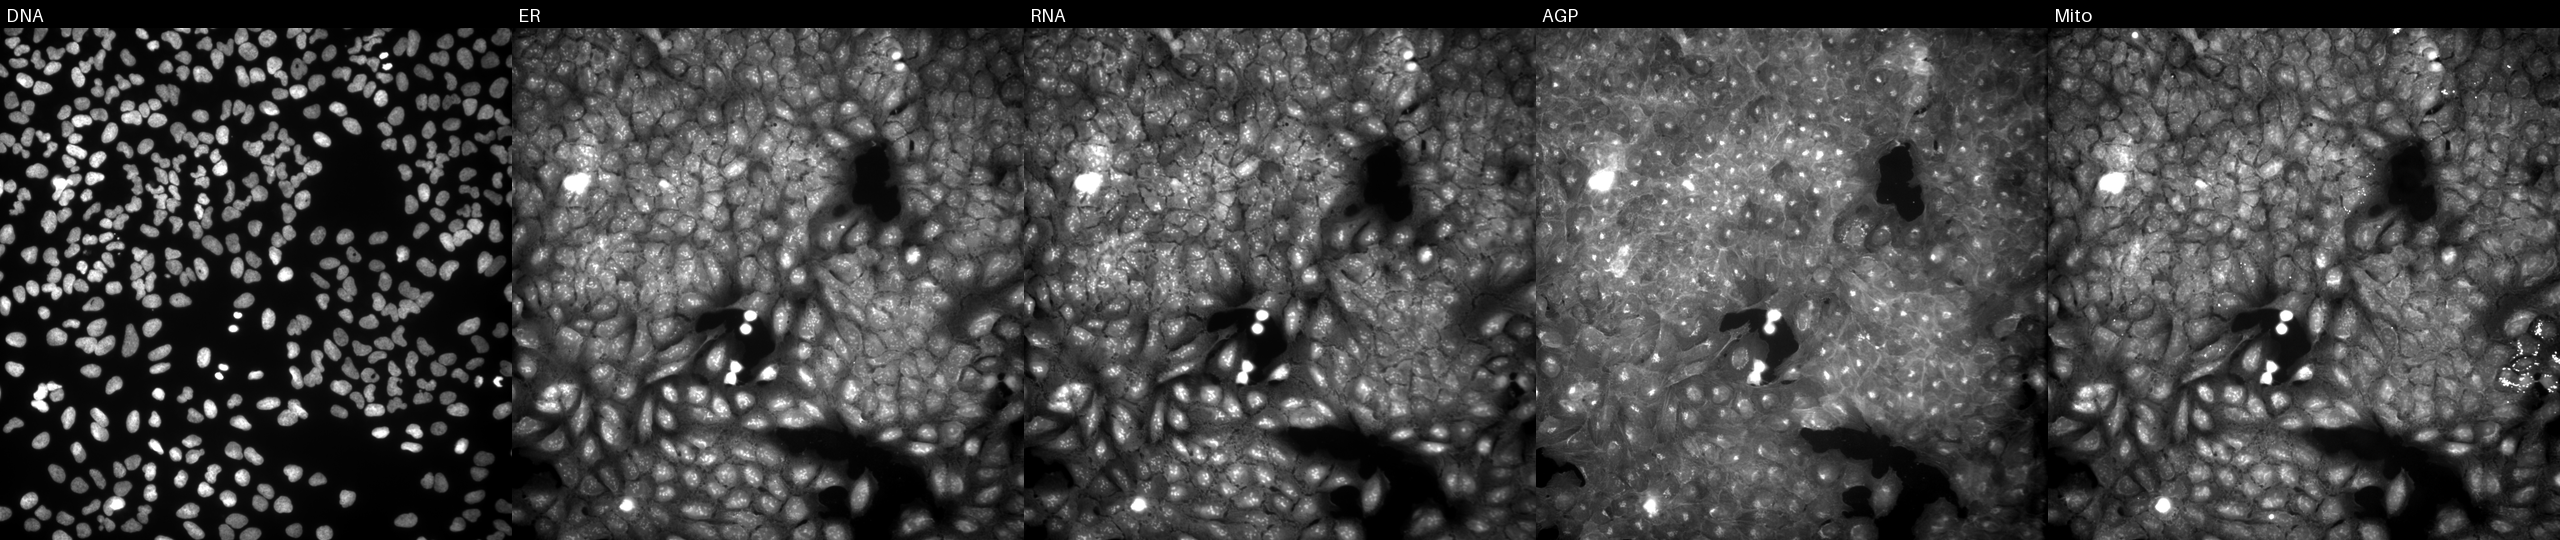
U2OS cells, Cell Painting assay, perturbed with a small-molecule compound (InChIKey YCQZHVQNWCXIED-UHFFFAOYSA-N) [SMILES: CC(=O)c1ccc(OC(=O)CN2C(=O)c3ccccc3C2=O)cc1]. From left to right: Hoechst 33342, concanavalin A, SYTO 14, phalloidin and WGA, MitoTracker. Each panel is percentile-stretched 16-bit fluorescence.